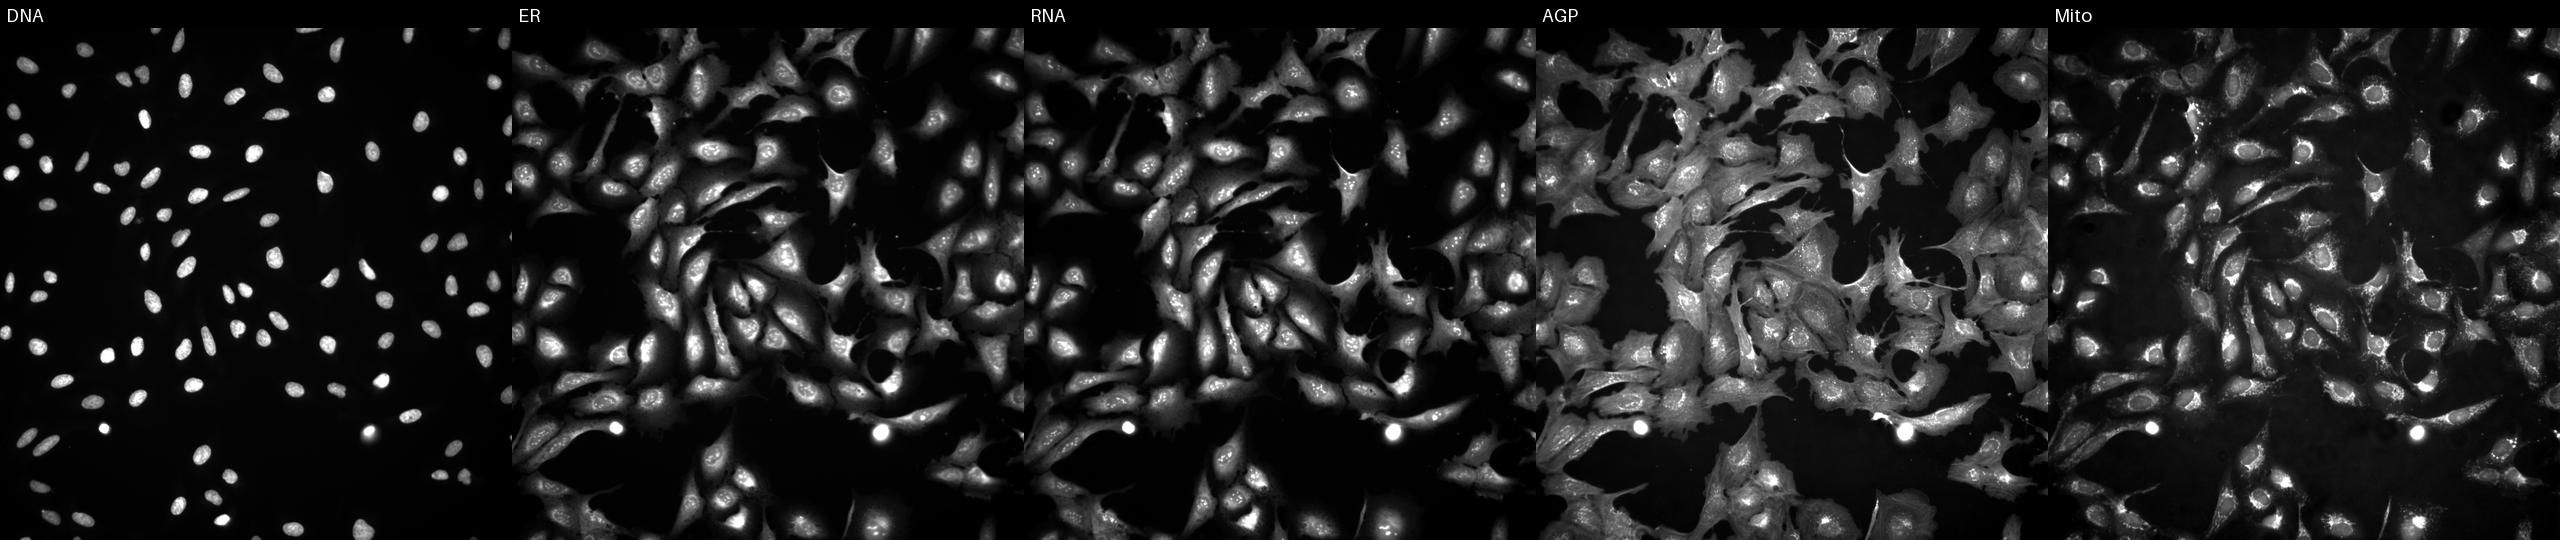
JUMP Cell Painting — ORF plate. U2OS cells overexpressing EPHA4 via ORF transduction. Panels show, left to right, Hoechst 33342, concanavalin A, SYTO 14, phalloidin and WGA, MitoTracker.